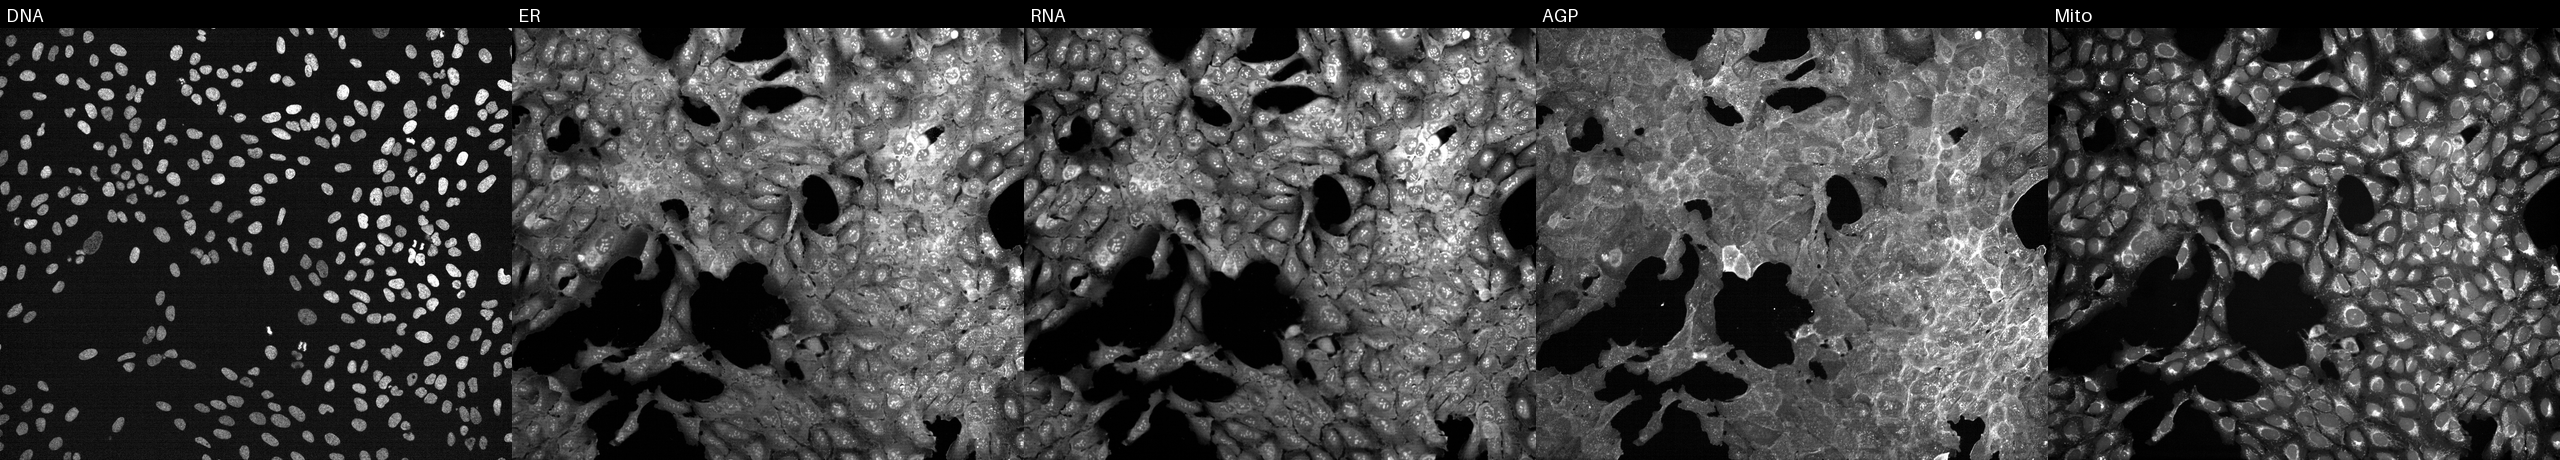
Panels show, left to right, DNA (nuclei); ER (endoplasmic reticulum); RNA (nucleoli and cytoplasmic RNA); AGP (actin cytoskeleton, Golgi, and plasma membrane); Mito (mitochondria). U2OS osteosarcoma cells perturbed with a small-molecule compound (InChIKey MJVAVZPDRWSRRC-UHFFFAOYSA-N). Cell Painting assay, JUMP-CP dataset. Source 7, plate CP3-SC1-25, well H05.